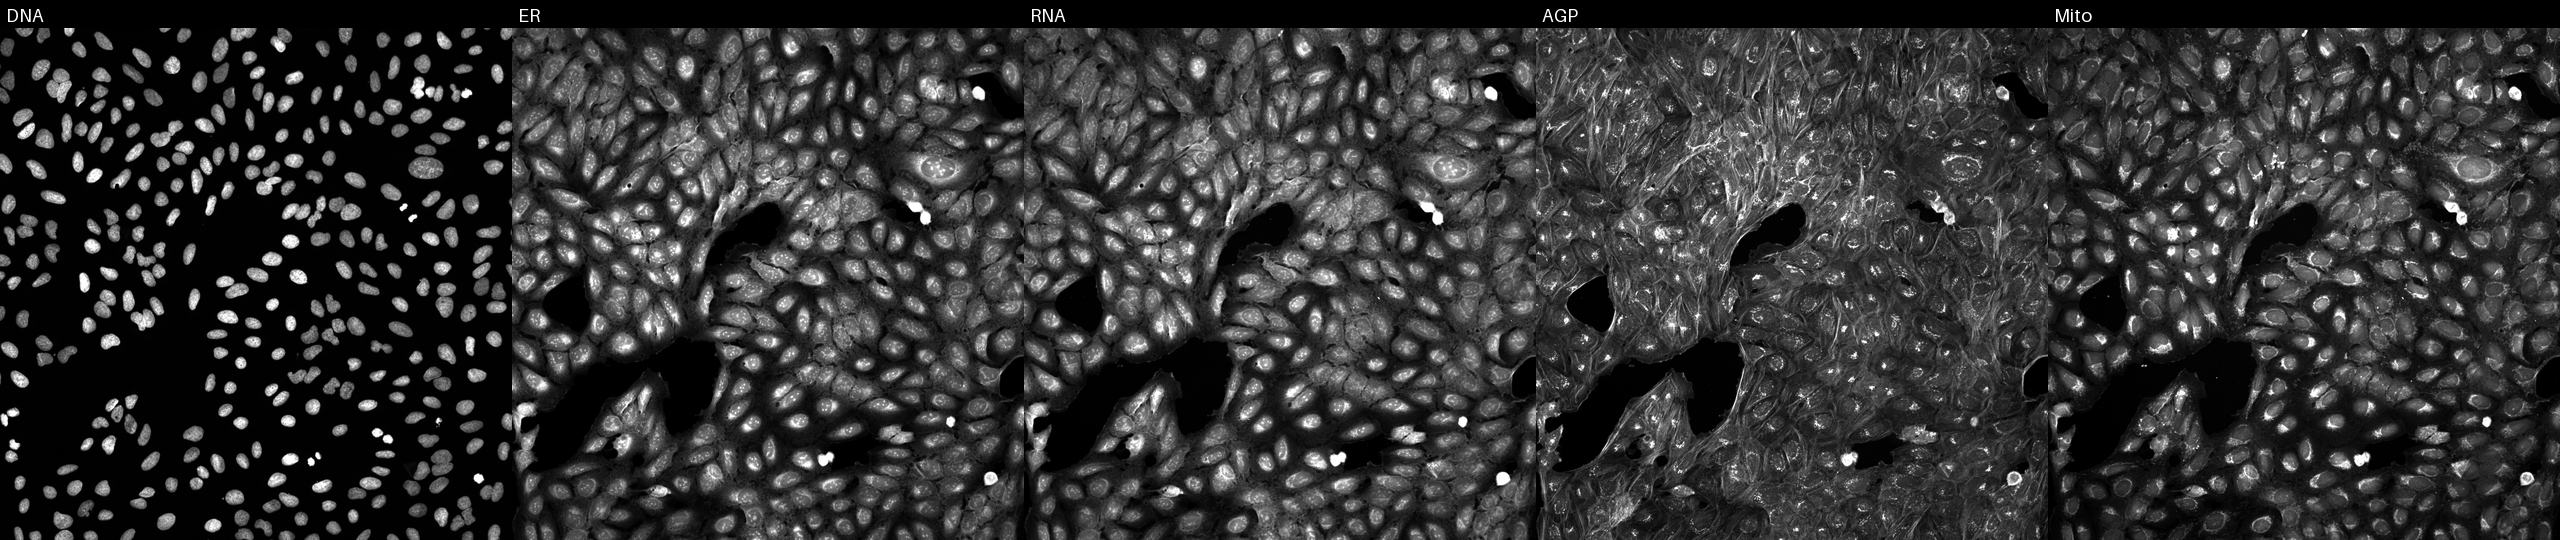
JUMP Cell Painting — COMPOUND plate. U2OS cells perturbed with a small-molecule compound (InChIKey QNYHWPSJFIPXKN-UHFFFAOYSA-N) [SMILES: COCC(=O)N=c1[nH]nc(CCc2ccccc2)s1] (JUMP id JCP2022_074756). Panels show, left to right, DNA (nuclei); ER (endoplasmic reticulum); RNA (nucleoli and cytoplasmic RNA); AGP (actin cytoskeleton, Golgi, and plasma membrane); Mito (mitochondria).